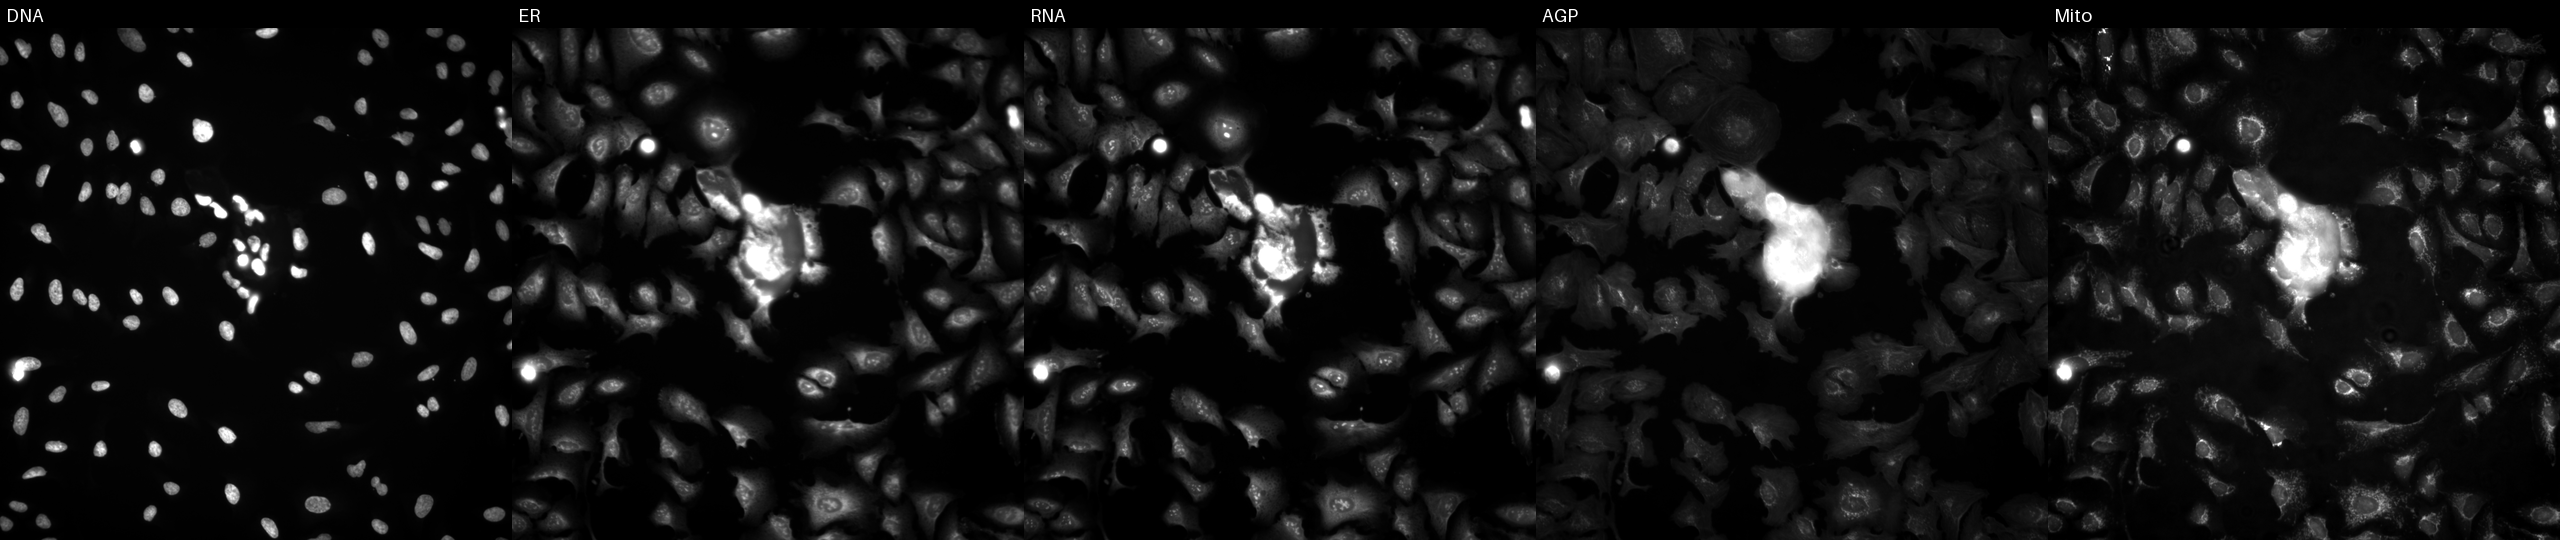
This image strip shows the five Cell Painting channels for a single field of U2OS cells transduced with an ORF construct for TXK. The five panels, left to right, show Hoechst 33342, concanavalin A, SYTO 14, phalloidin and WGA, MitoTracker.